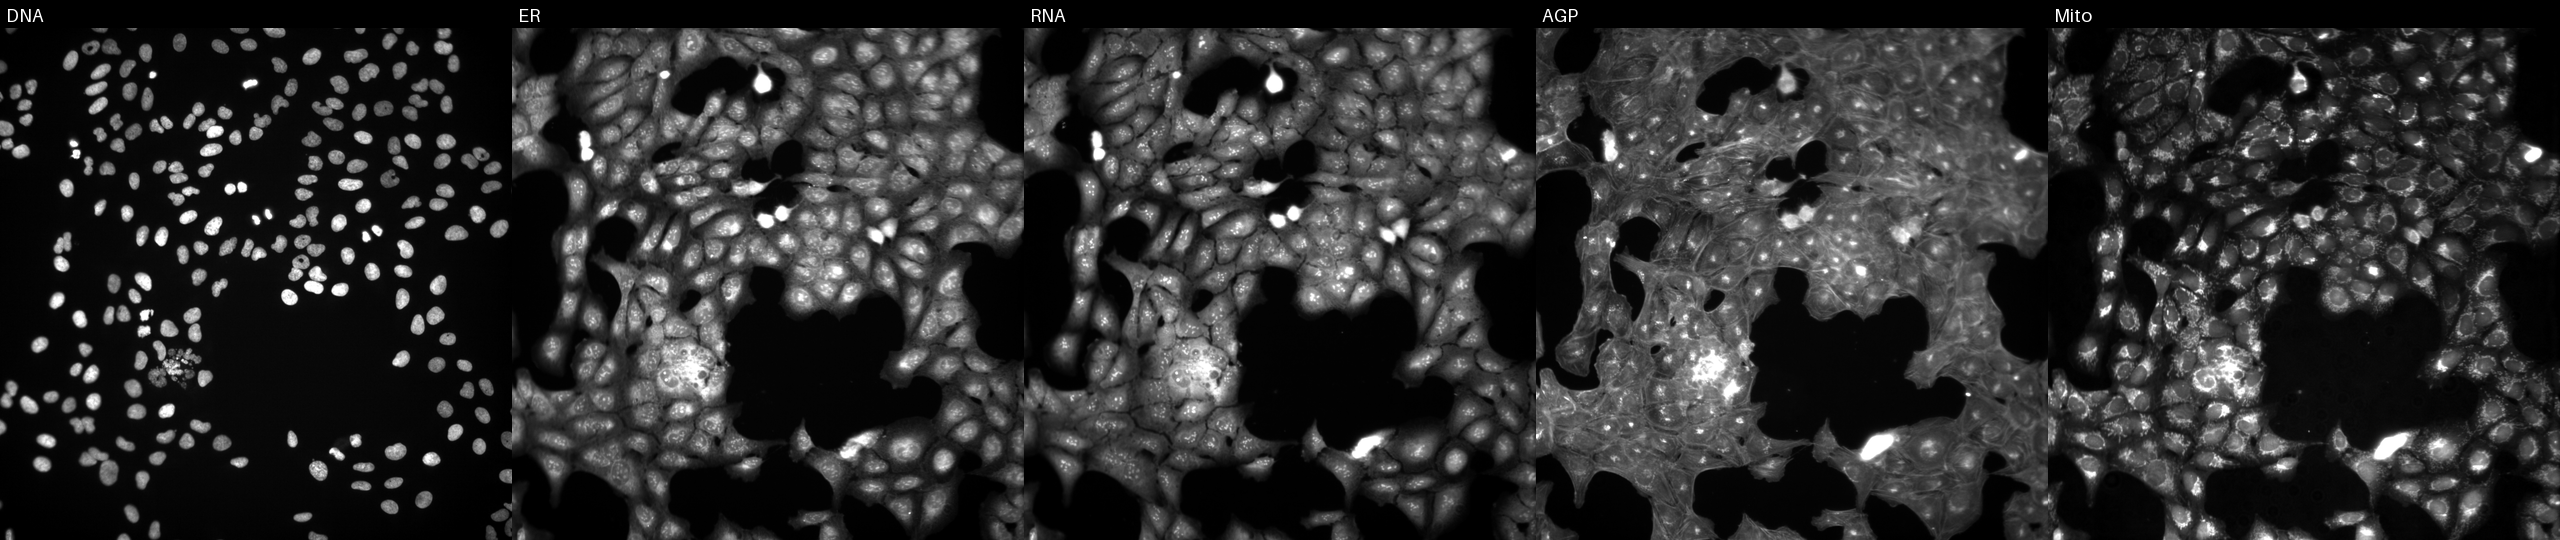
This image strip shows the five Cell Painting channels for a single field of U2OS cells exposed to a small-molecule compound (JUMP id JCP2022_053409). Panels show, left to right, Hoechst 33342, concanavalin A, SYTO 14, phalloidin and WGA, MitoTracker. Source 3, plate JCPQC051, well G01.